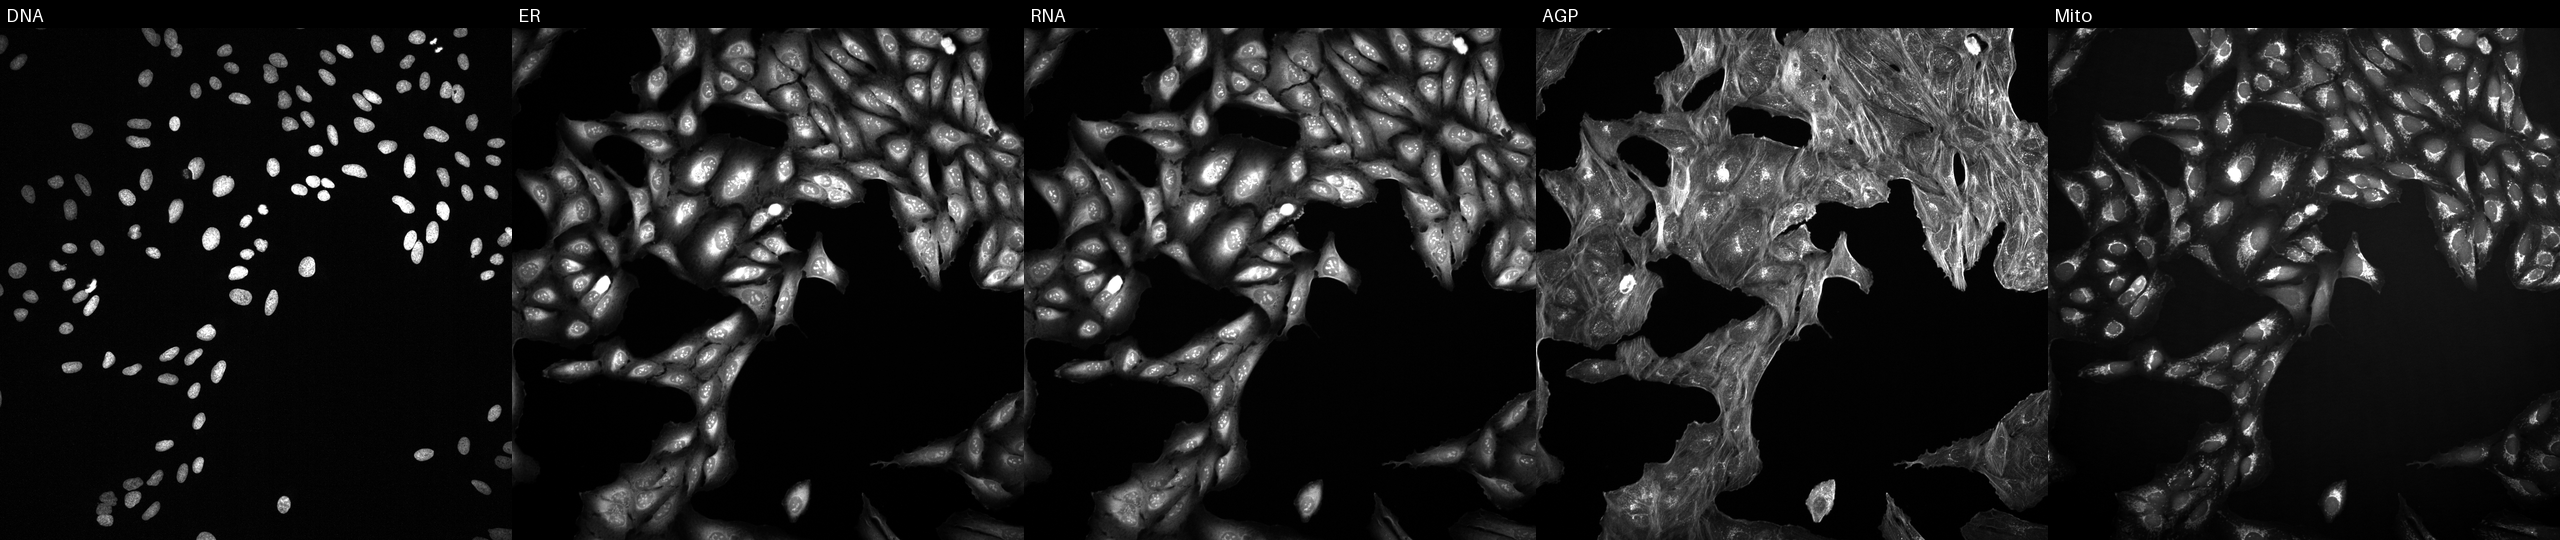
The five panels, left to right, show DNA (nuclei); ER (endoplasmic reticulum); RNA (nucleoli and cytoplasmic RNA); AGP (actin cytoskeleton, Golgi, and plasma membrane); Mito (mitochondria). U2OS osteosarcoma cells exposed to DMSO alone as a negative control. Cell Painting assay, JUMP-CP dataset.